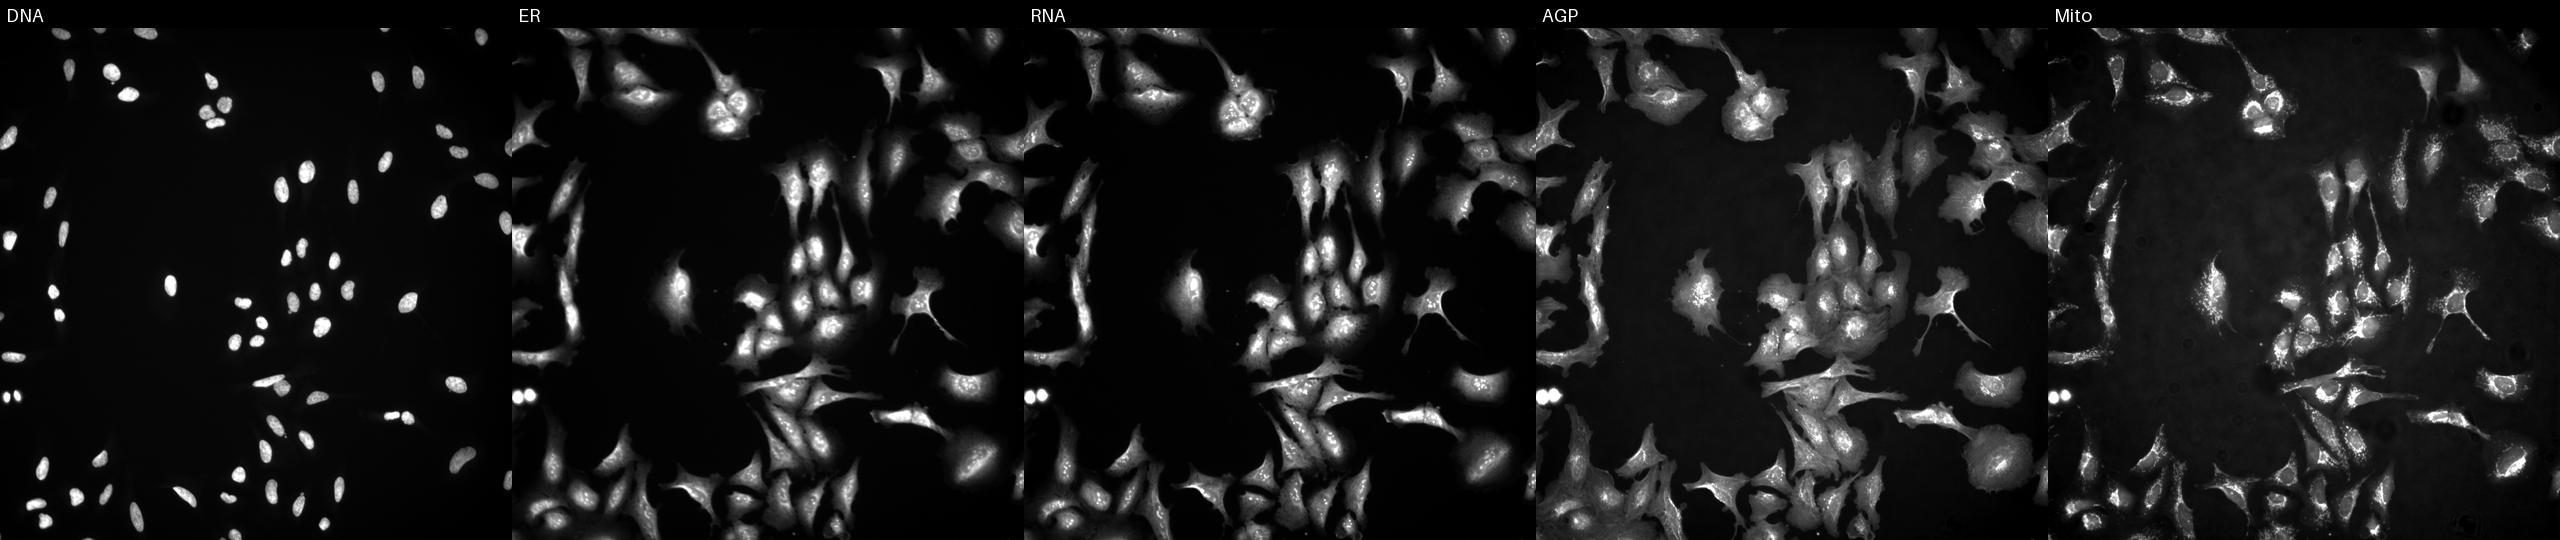
U2OS cells, Cell Painting assay, overexpressing METTL21A via ORF transduction. From left to right: DNA, ER, RNA, AGP, and Mito. Each panel is percentile-stretched 16-bit fluorescence. Source 4, plate BR00124787, well I05.